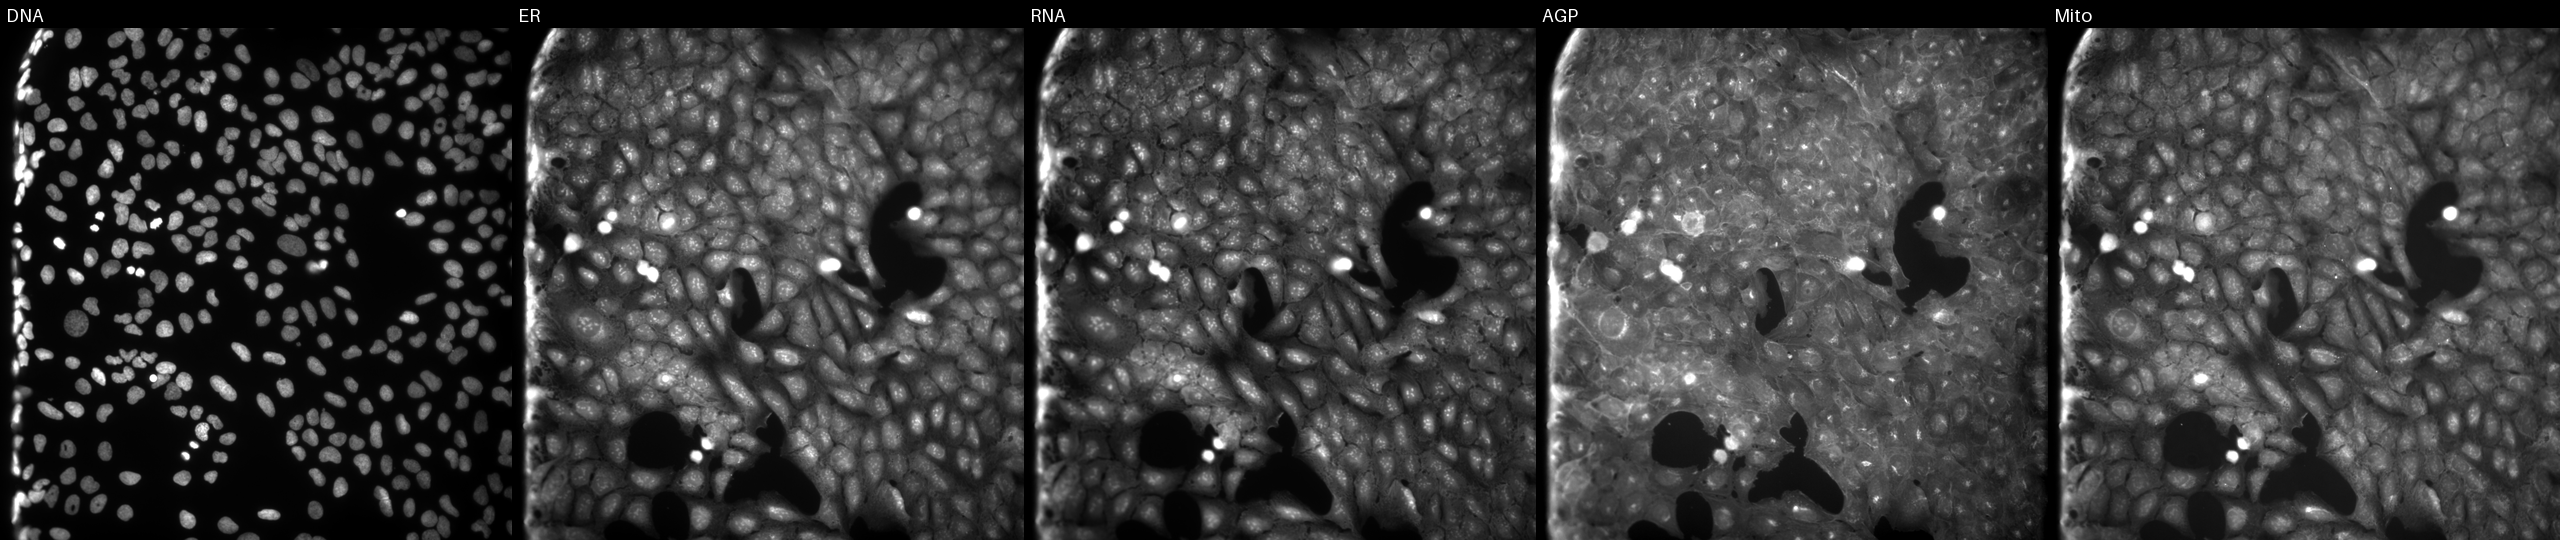
JUMP Cell Painting — COMPOUND plate. U2OS cells treated with a small-molecule compound (InChIKey JNJQPGQRNYZXRG-UHFFFAOYSA-N) (JUMP id JCP2022_040908). Panels show, left to right, Hoechst 33342, concanavalin A, SYTO 14, phalloidin and WGA, MitoTracker.